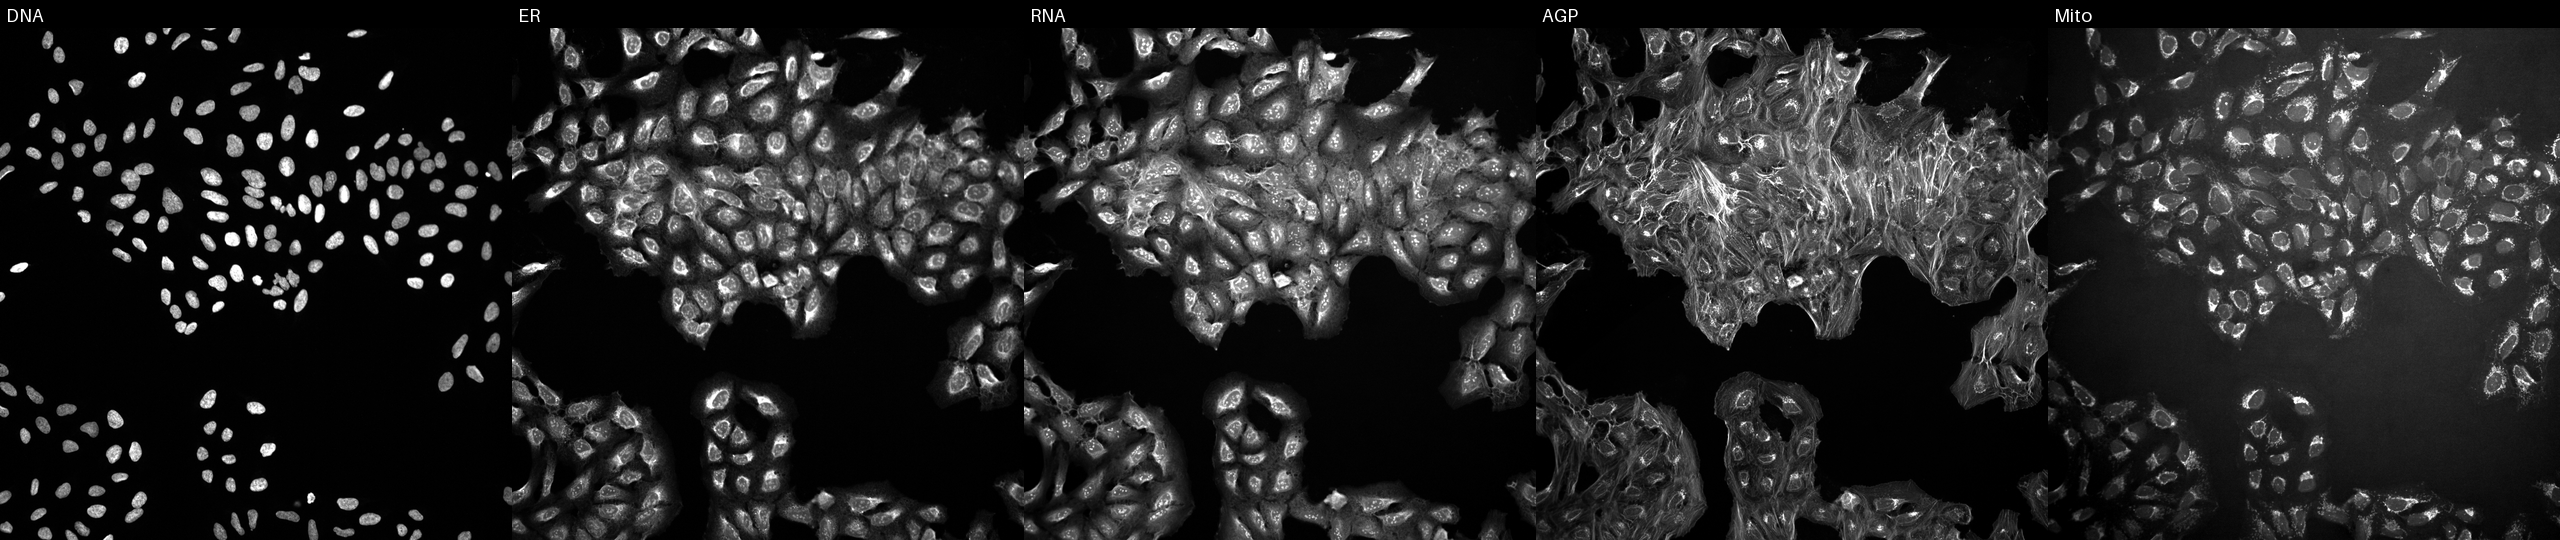
Channels (left→right): Hoechst 33342, concanavalin A, SYTO 14, phalloidin and WGA, MitoTracker. U2OS osteosarcoma cells in an empty control well (no perturbation) (JUMP id JCP2022_999999). Cell Painting assay, JUMP-CP dataset.